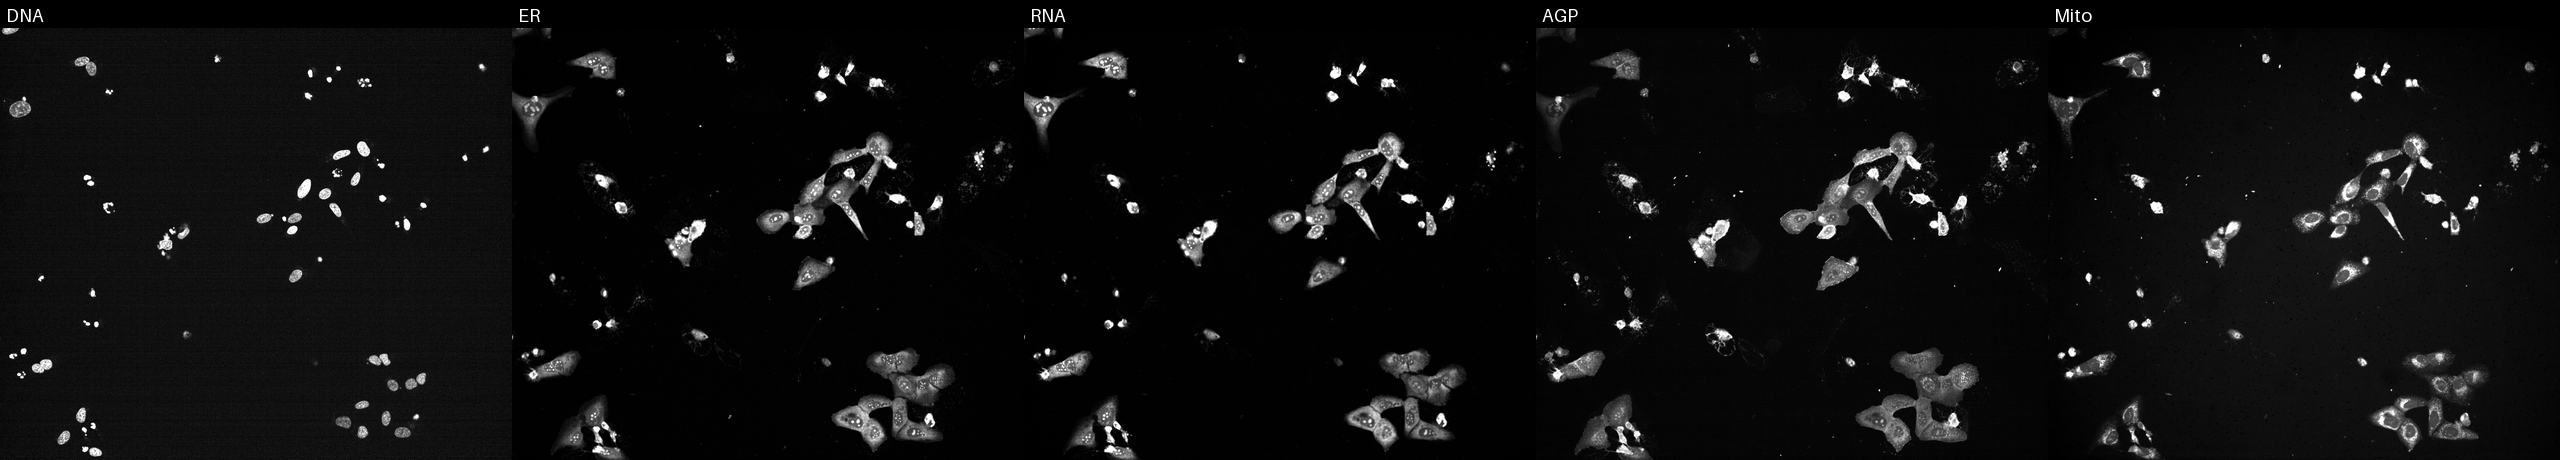
High-content fluorescence microscopy (Cell Painting). Cell line: U2OS. Perturbation: following CRISPR knockout of EIF4A3. The five panels, left to right, show DNA, ER, RNA, AGP, and Mito. Source 13, plate CP-CC9-R4-04, well I14.